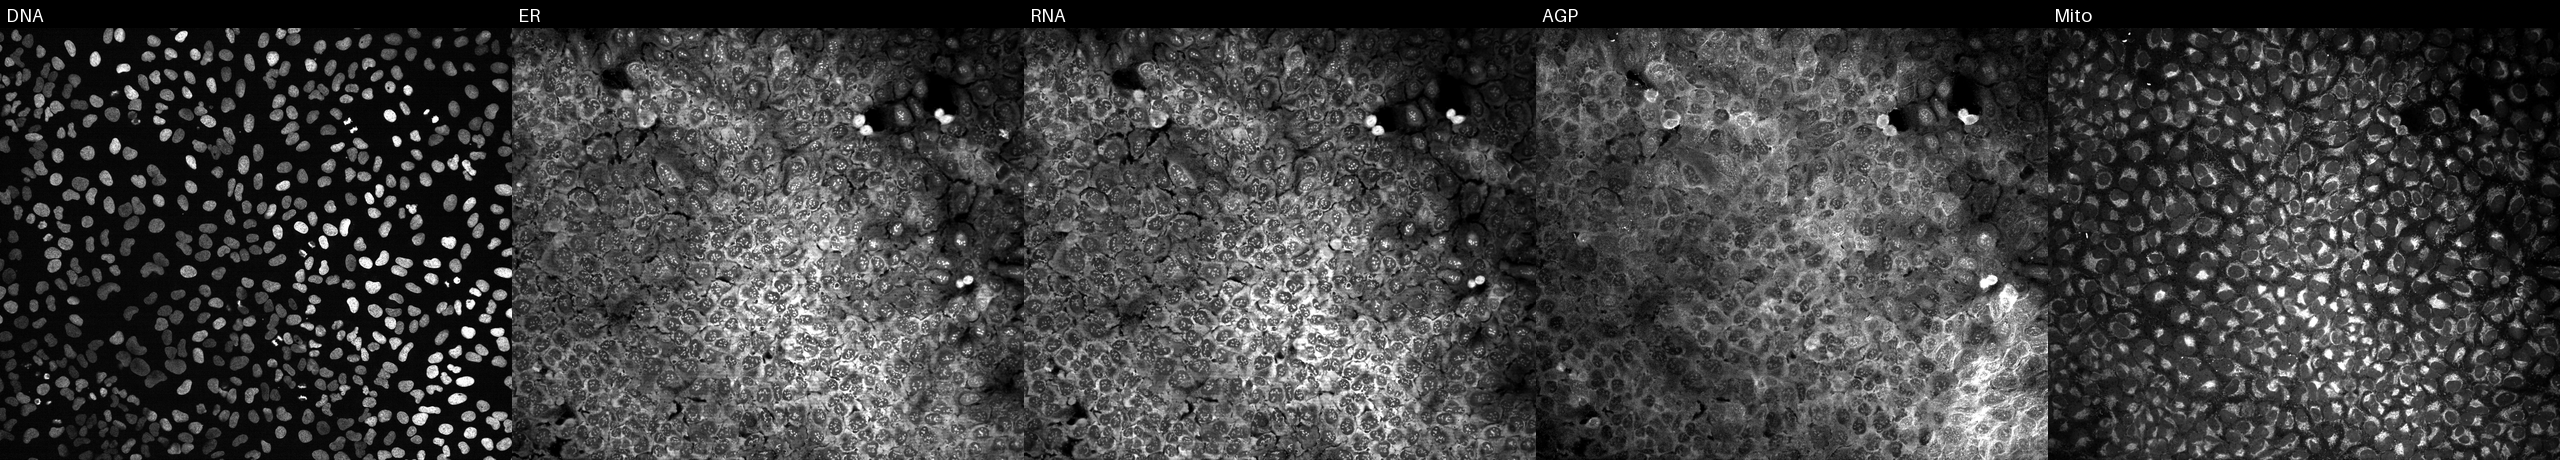
Five-channel Cell Painting image of U2OS cells with no CRISPR guide (negative control) (JUMP id JCP2022_800001). From left to right: DNA, ER, RNA, AGP, and Mito. Source 13, plate CP-CC9-R3-01, well N02.